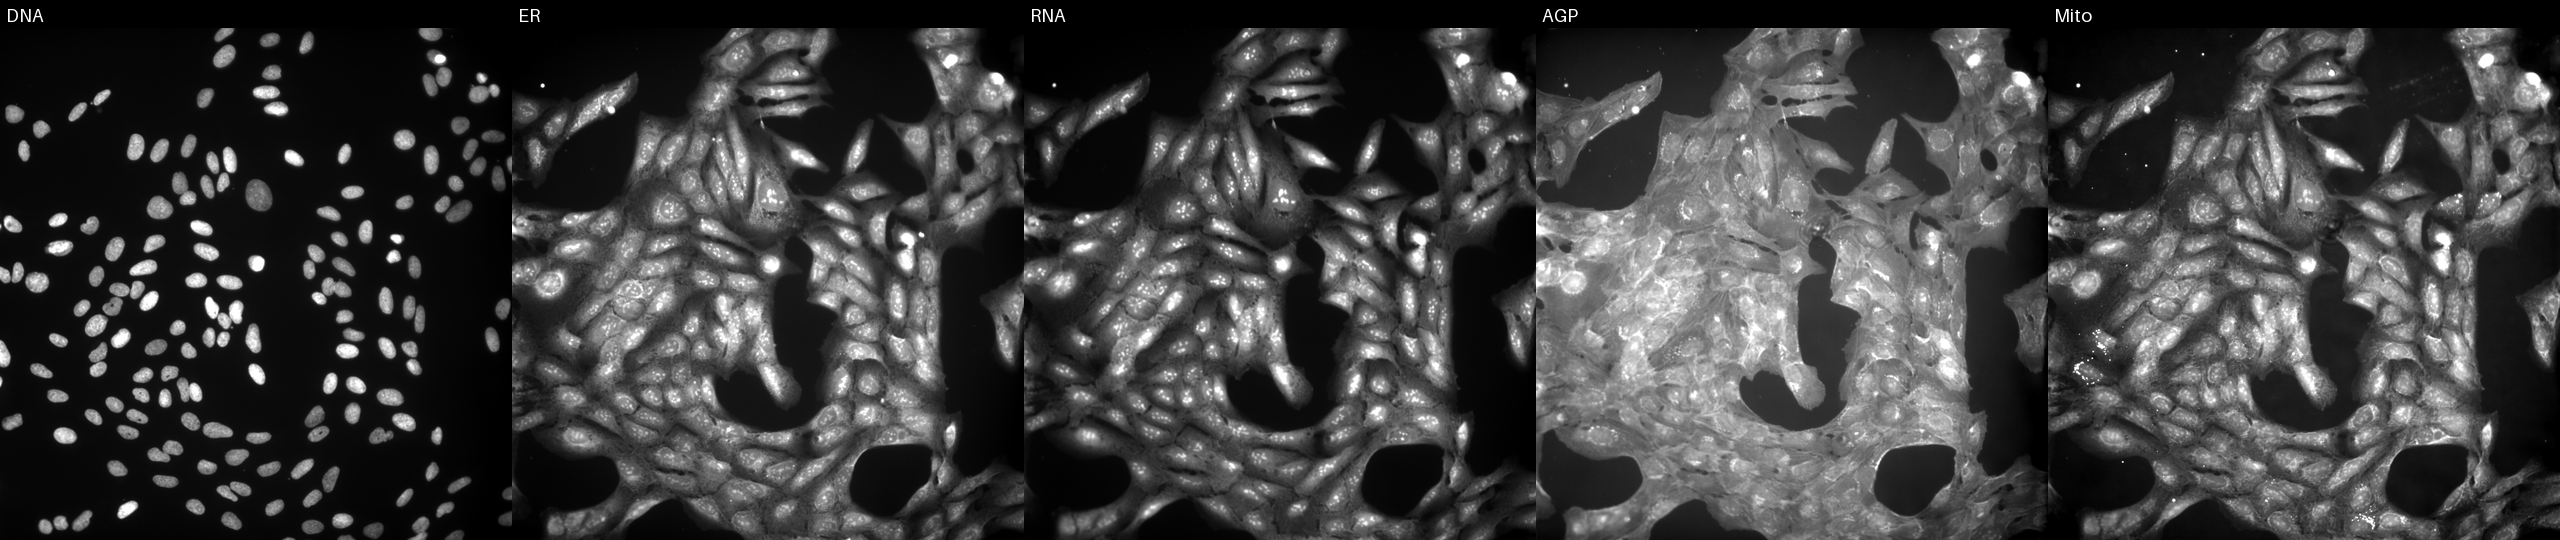
JUMP Cell Painting — COMPOUND plate. U2OS cells perturbed with a small-molecule compound (InChIKey HJSADCRJJJNTCE-UHFFFAOYSA-N) (JUMP id JCP2022_030653). Panels show, left to right, DNA (nuclei); ER (endoplasmic reticulum); RNA (nucleoli and cytoplasmic RNA); AGP (actin cytoskeleton, Golgi, and plasma membrane); Mito (mitochondria). Source 9, plate GR00003382, well AF09.